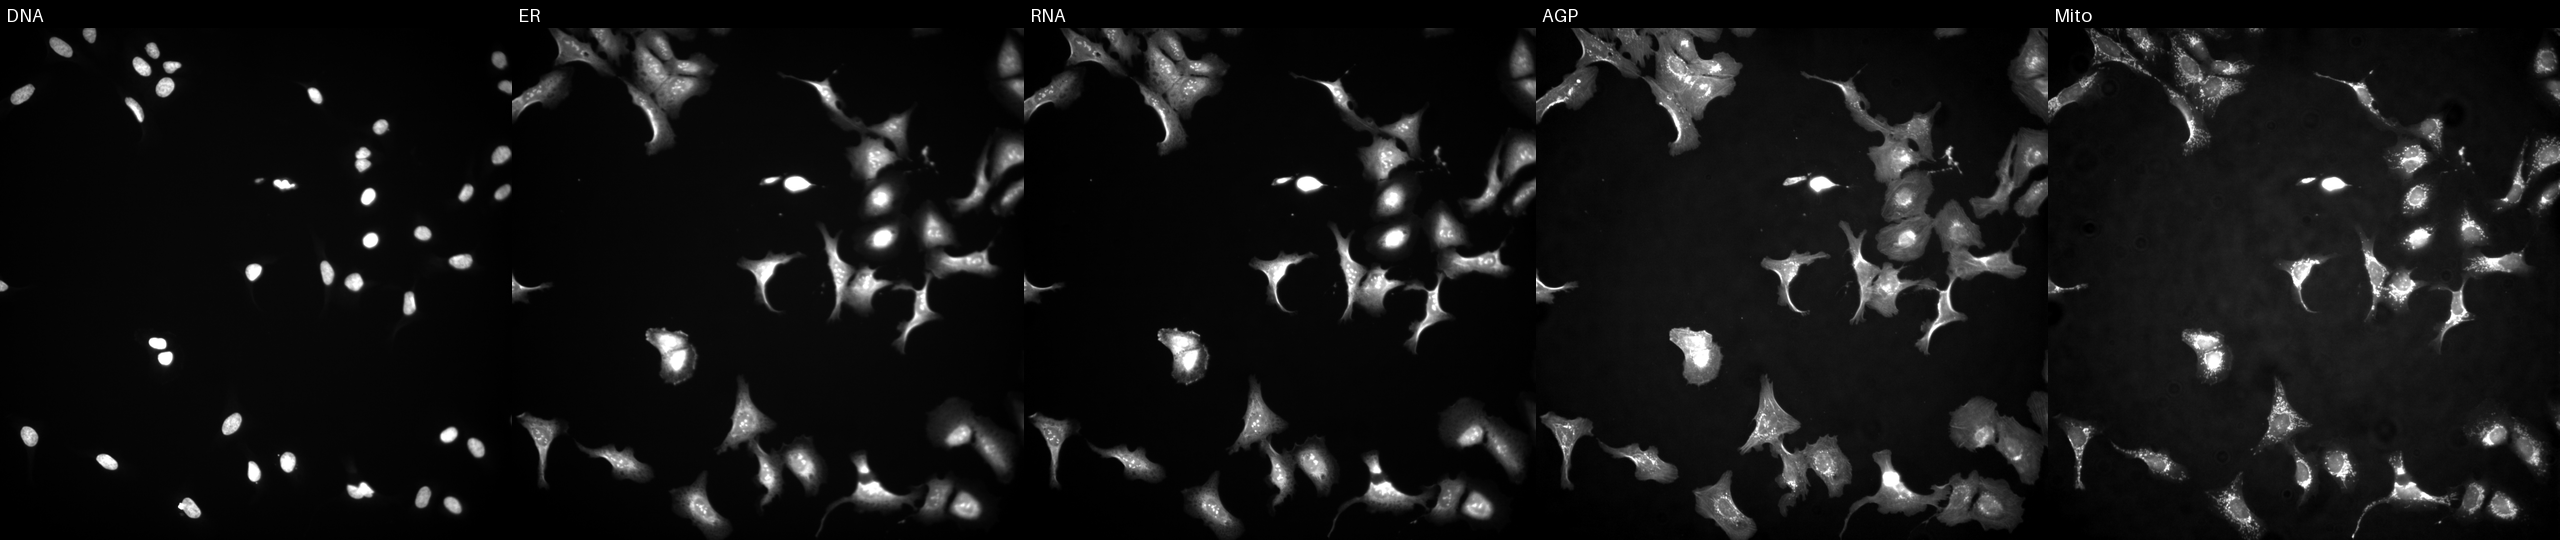
High-content fluorescence microscopy (Cell Painting). Cell line: U2OS. Perturbation: overexpressing KDM4B via ORF transduction (JUMP id JCP2022_910872). The five panels, left to right, show DNA (nuclei); ER (endoplasmic reticulum); RNA (nucleoli and cytoplasmic RNA); AGP (actin cytoskeleton, Golgi, and plasma membrane); Mito (mitochondria).